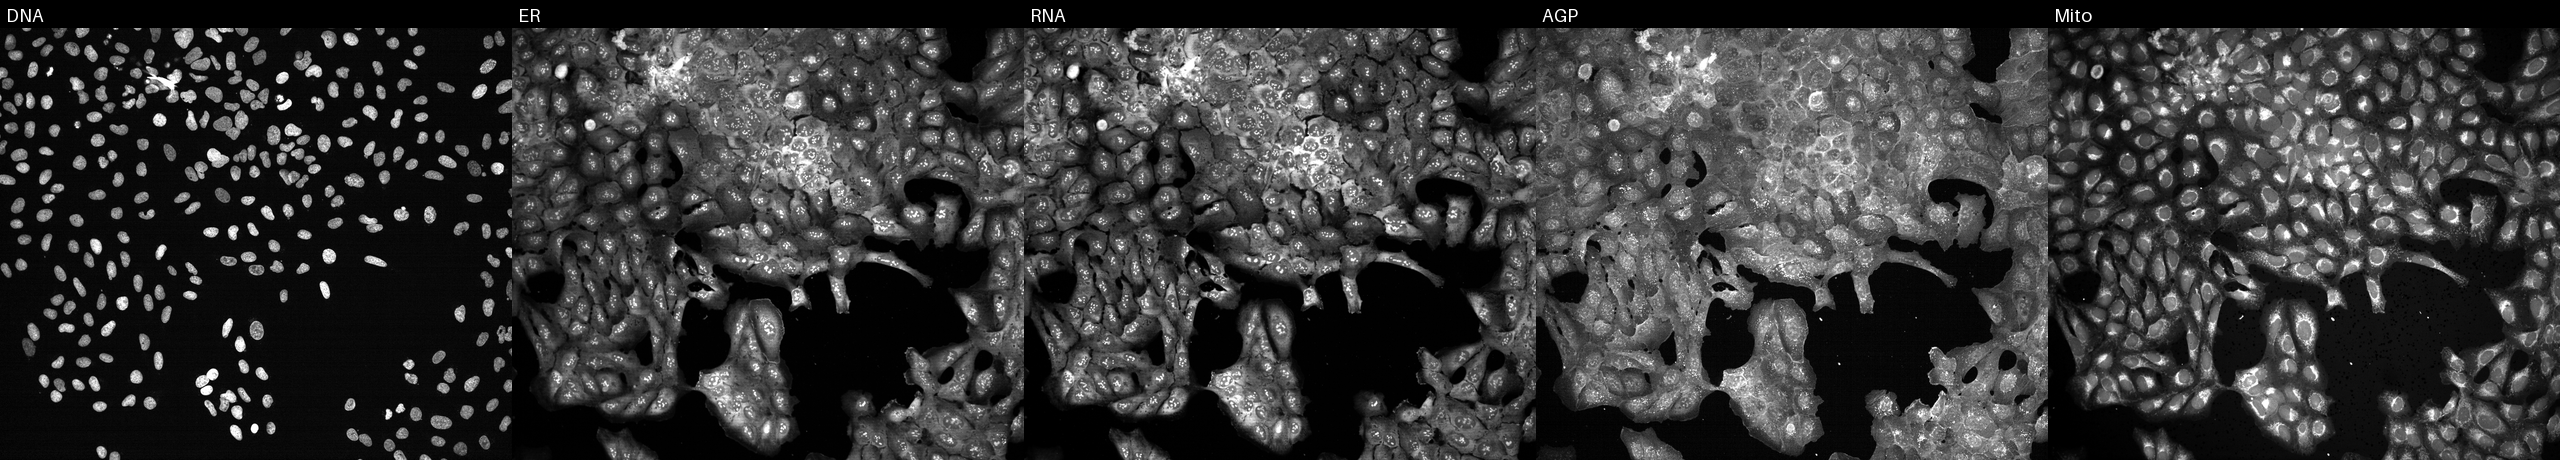
U2OS cells, Cell Painting assay, following CRISPR knockout of FUT7 (JUMP id JCP2022_802516). Panels show, left to right, DNA (nuclei); ER (endoplasmic reticulum); RNA (nucleoli and cytoplasmic RNA); AGP (actin cytoskeleton, Golgi, and plasma membrane); Mito (mitochondria). Each panel is percentile-stretched 16-bit fluorescence.